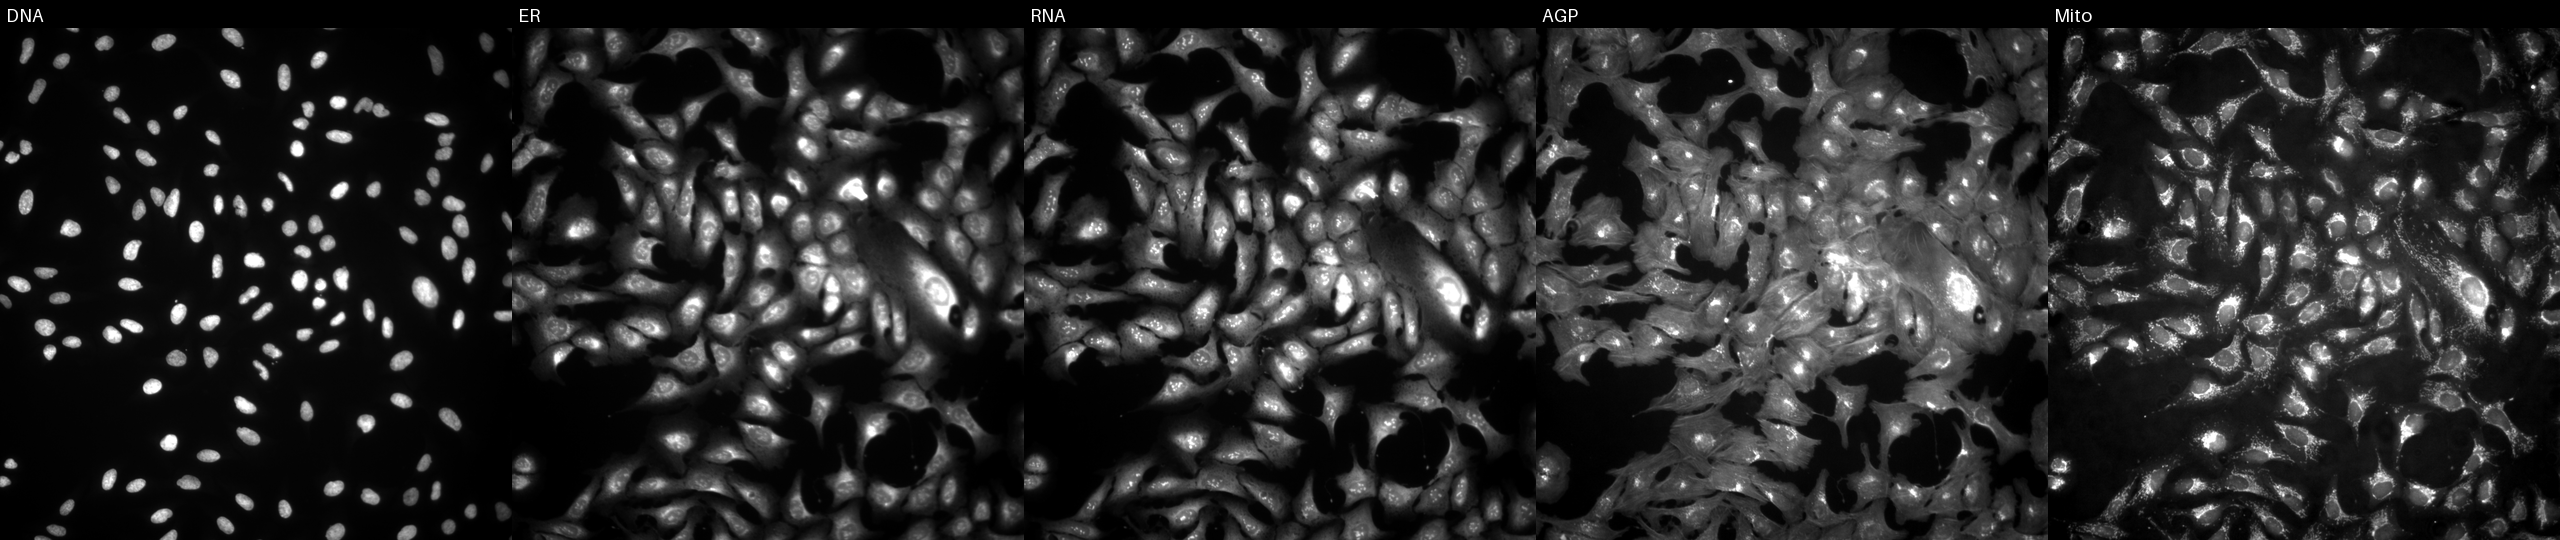
JUMP Cell Painting — ORF plate. U2OS cells overexpressing OSBPL11 via ORF transduction. Panels show, left to right, DNA, ER, RNA, AGP, and Mito.